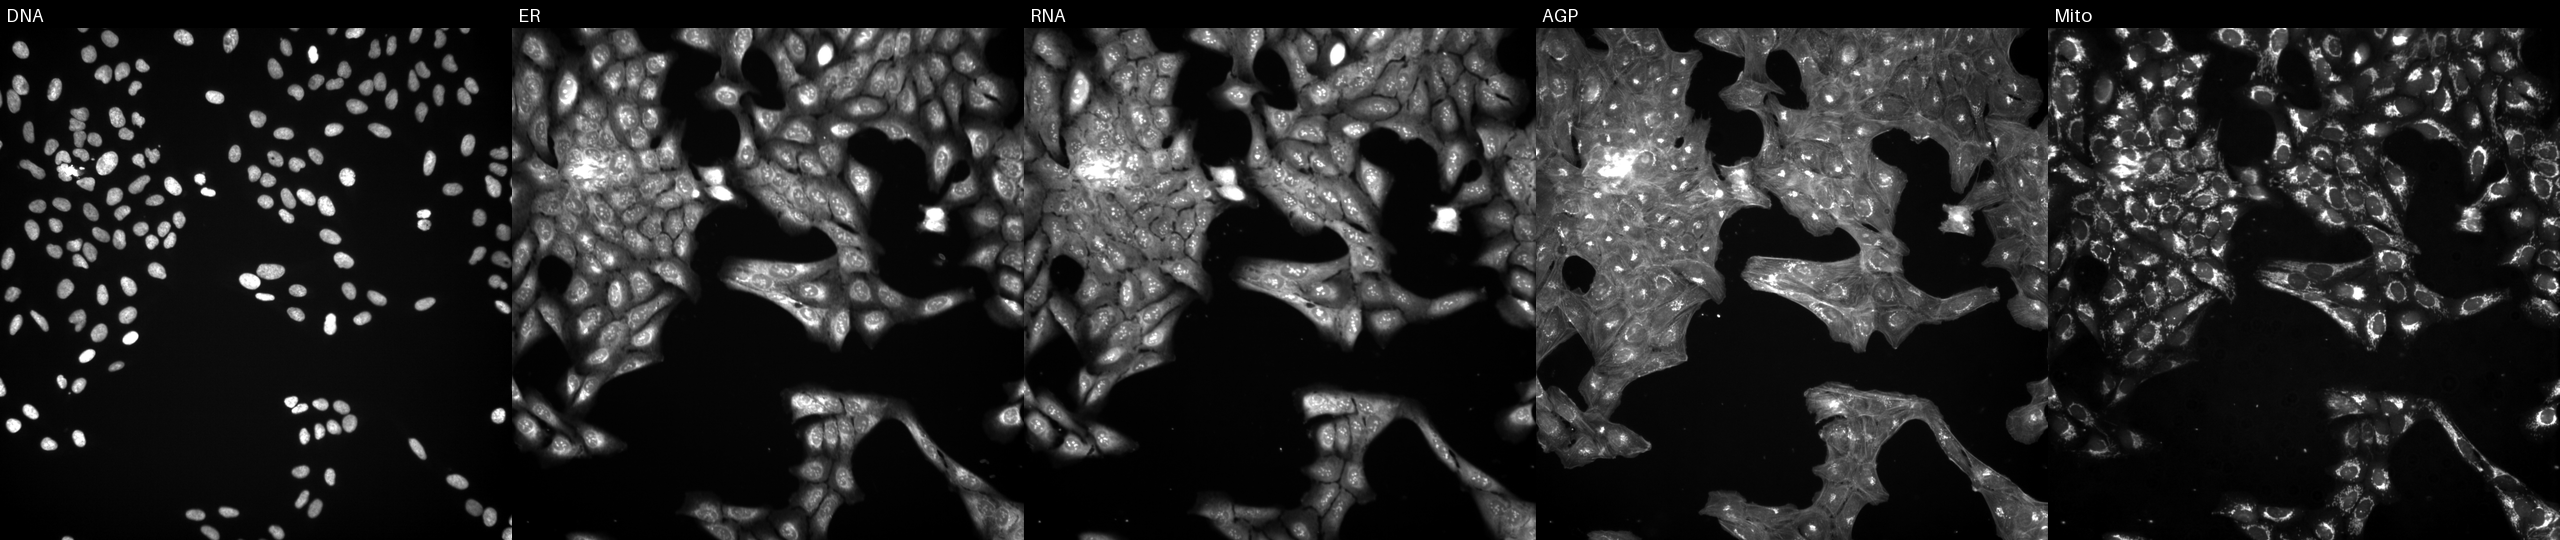
High-content fluorescence microscopy (Cell Painting). Cell line: U2OS. Perturbation: treated with a small-molecule compound [SMILES: Cc1sc2ncnc(SCC#N)c2c1C] (JUMP id JCP2022_061274). The five panels, left to right, show Hoechst 33342, concanavalin A, SYTO 14, phalloidin and WGA, MitoTracker. Source 3, plate BR5867b3, well I10.